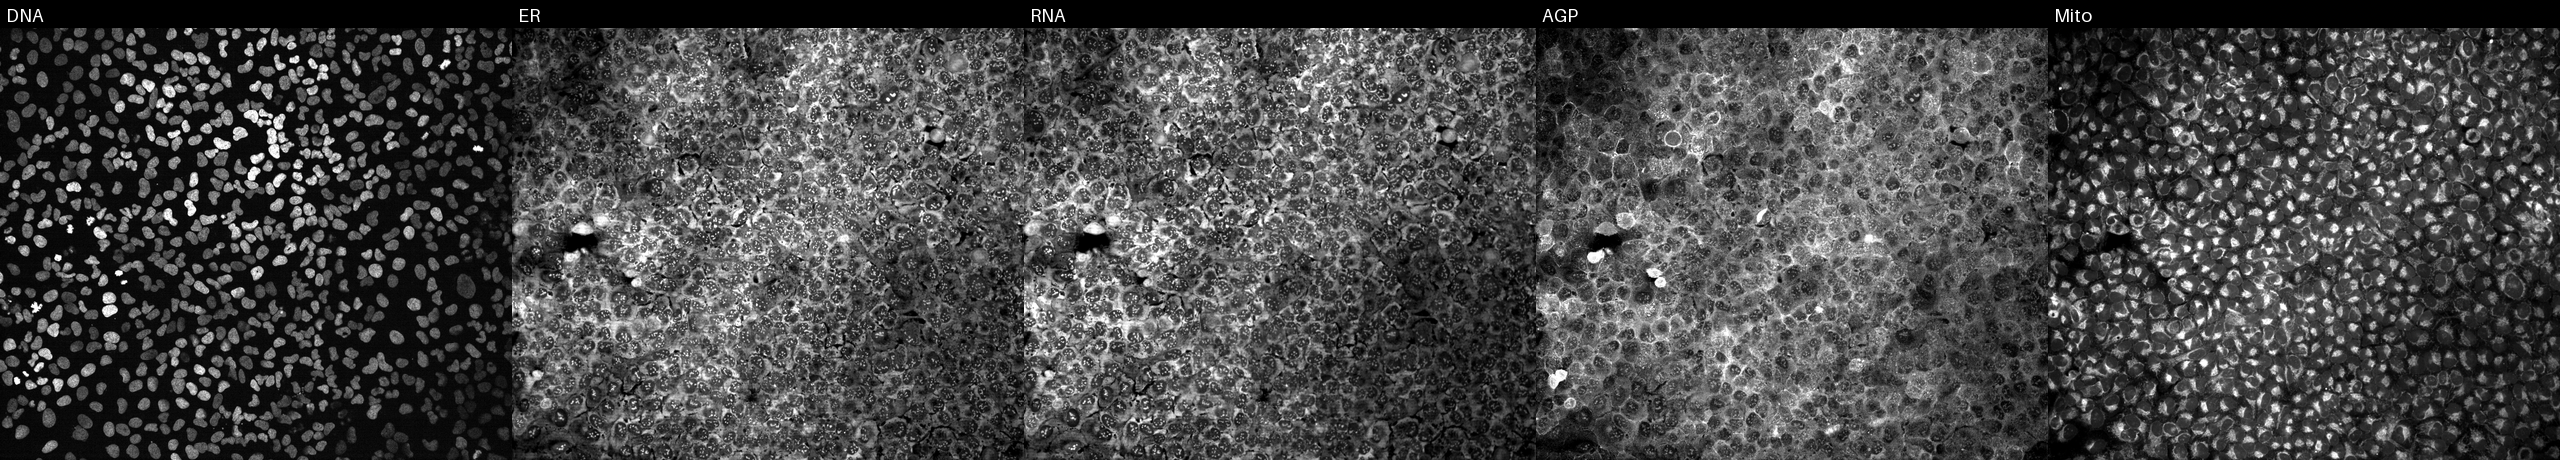
Five-channel Cell Painting image of U2OS cells with a non-targeting CRISPR guide (negative control) (JUMP id JCP2022_800002). Channels (left→right): DNA (nuclei); ER (endoplasmic reticulum); RNA (nucleoli and cytoplasmic RNA); AGP (actin cytoskeleton, Golgi, and plasma membrane); Mito (mitochondria).